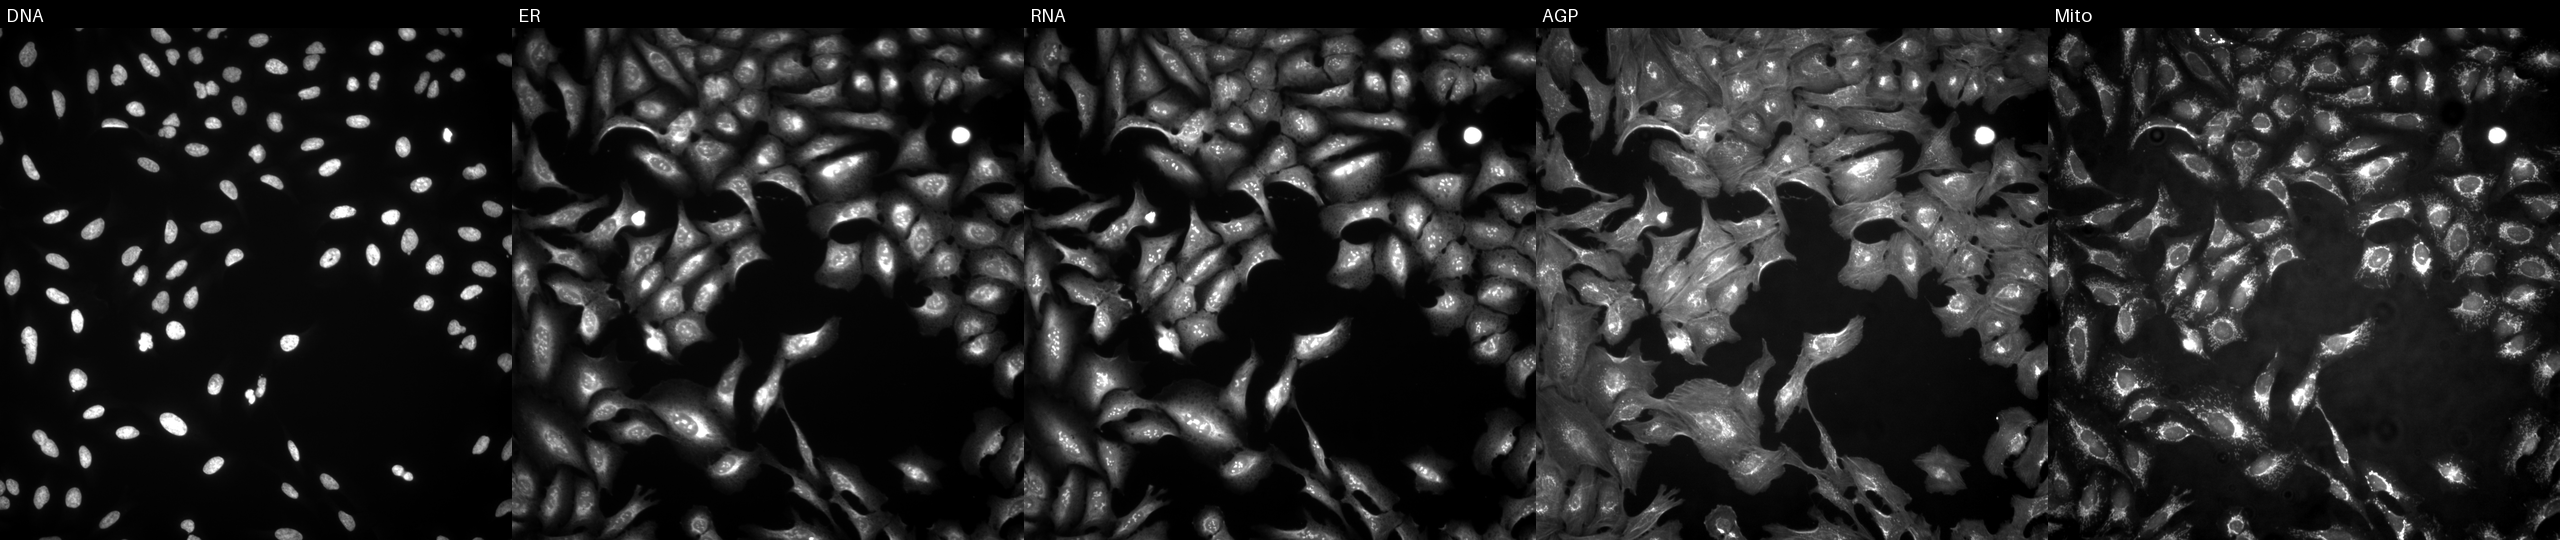
Five-channel Cell Painting image of U2OS cells transduced with an ORF construct for S100A10 (JUMP id JCP2022_906467). Channels (left→right): DNA, ER, RNA, AGP, and Mito. Source 4, plate BR00123509, well H10.